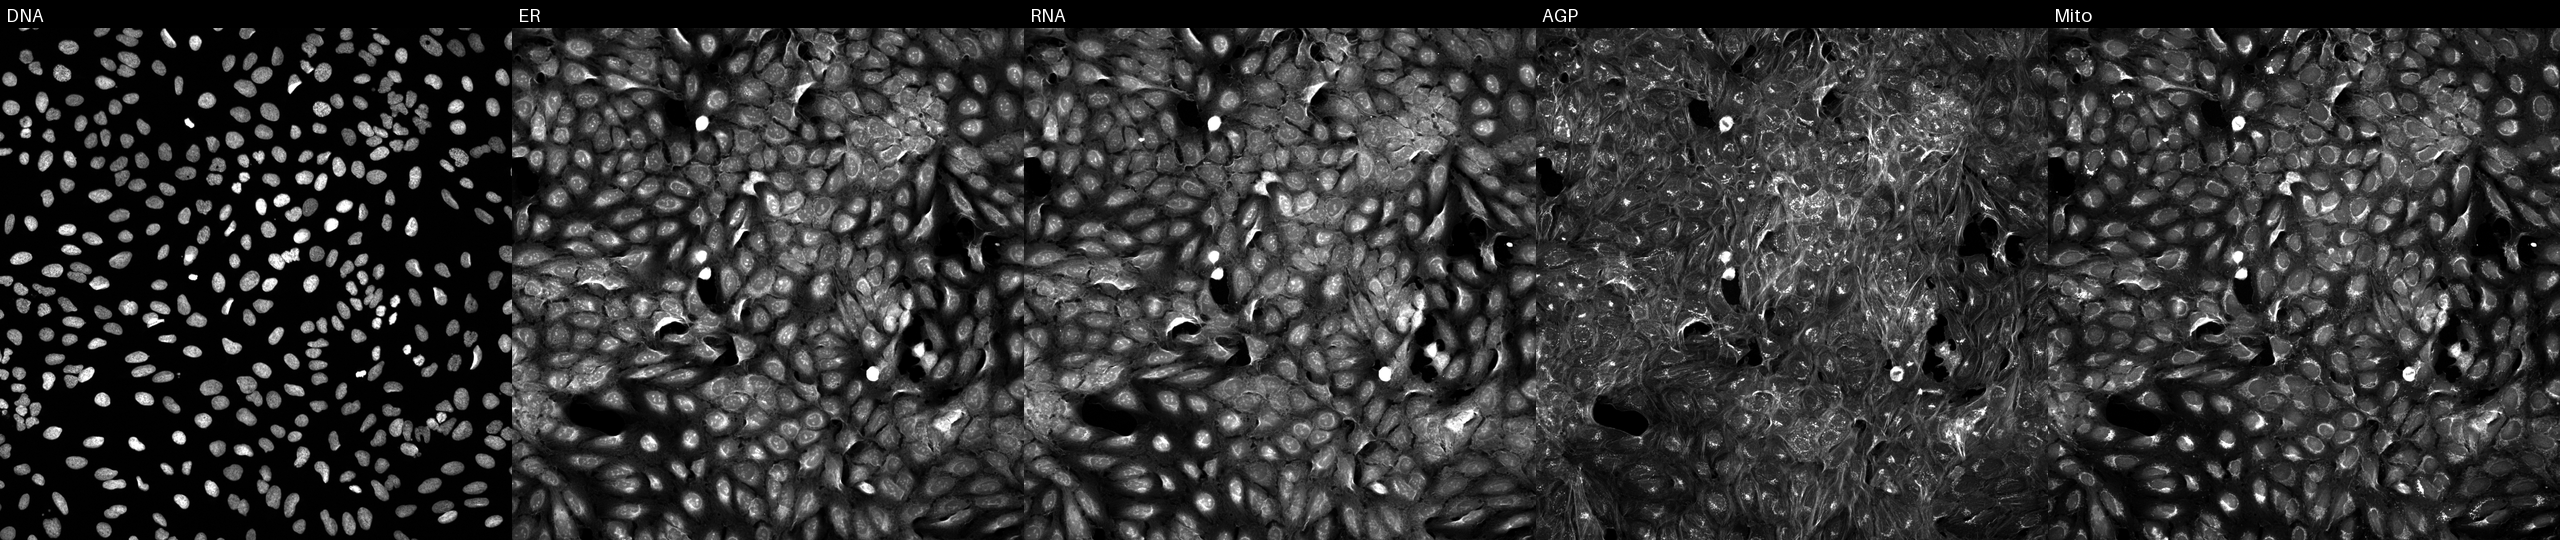
JUMP Cell Painting — COMPOUND plate. U2OS cells treated with DMSO vehicle only (negative control). Channels (left→right): DNA (nuclei); ER (endoplasmic reticulum); RNA (nucleoli and cytoplasmic RNA); AGP (actin cytoskeleton, Golgi, and plasma membrane); Mito (mitochondria). Source 5, plate APTJUM106, well O02.